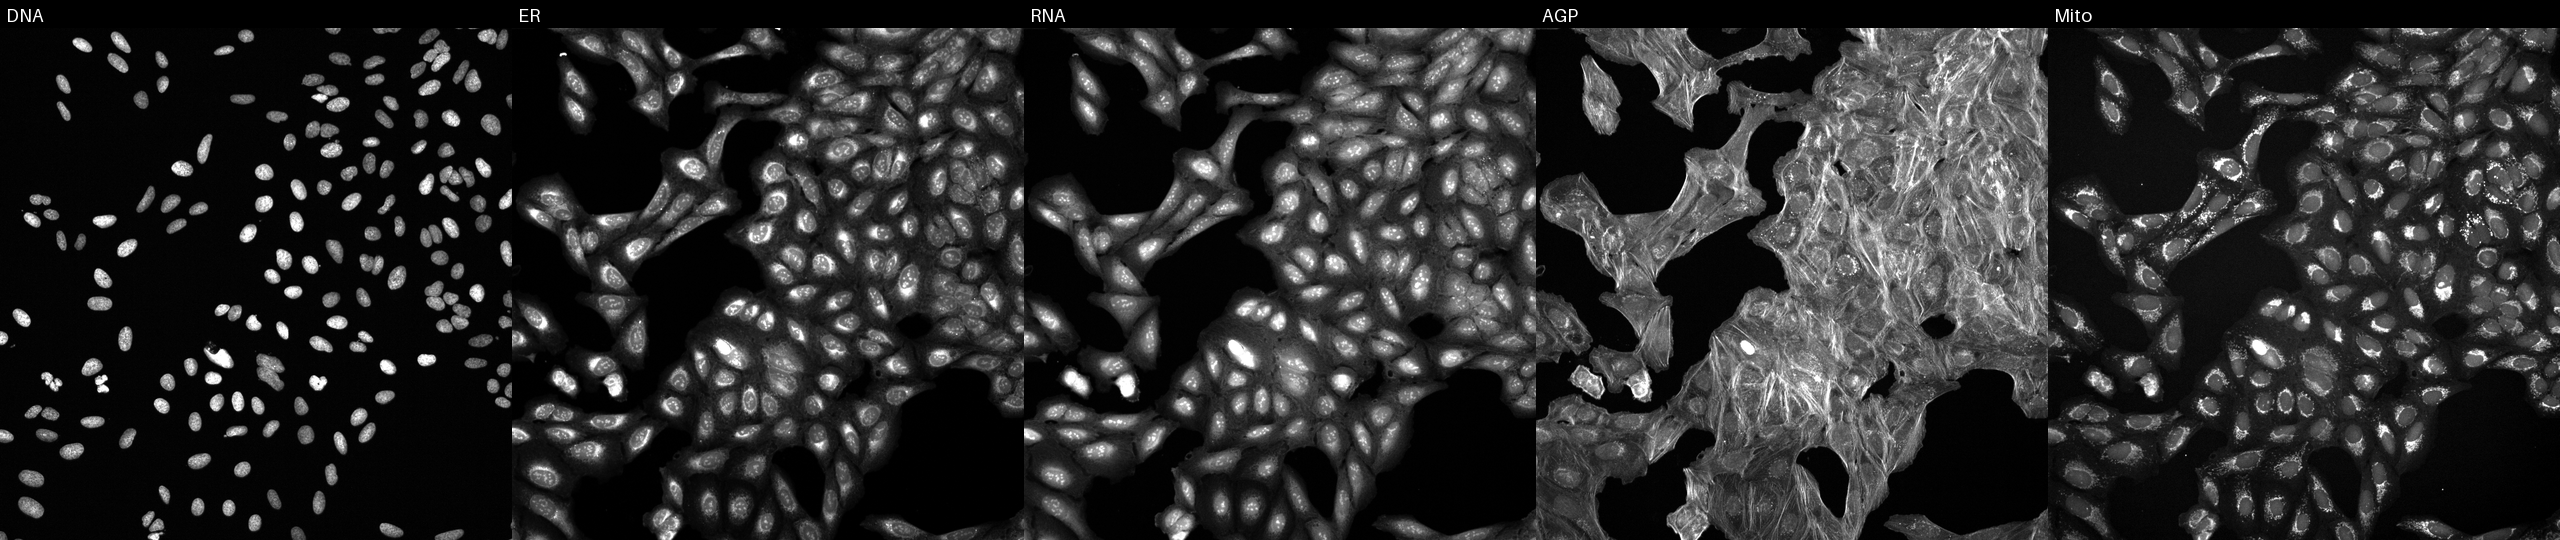
The five panels, left to right, show DNA, ER, RNA, AGP, and Mito. U2OS osteosarcoma cells perturbed with a small-molecule compound (JUMP id JCP2022_107861). Cell Painting assay, JUMP-CP dataset. Source 6, plate 110000293083, well P09.